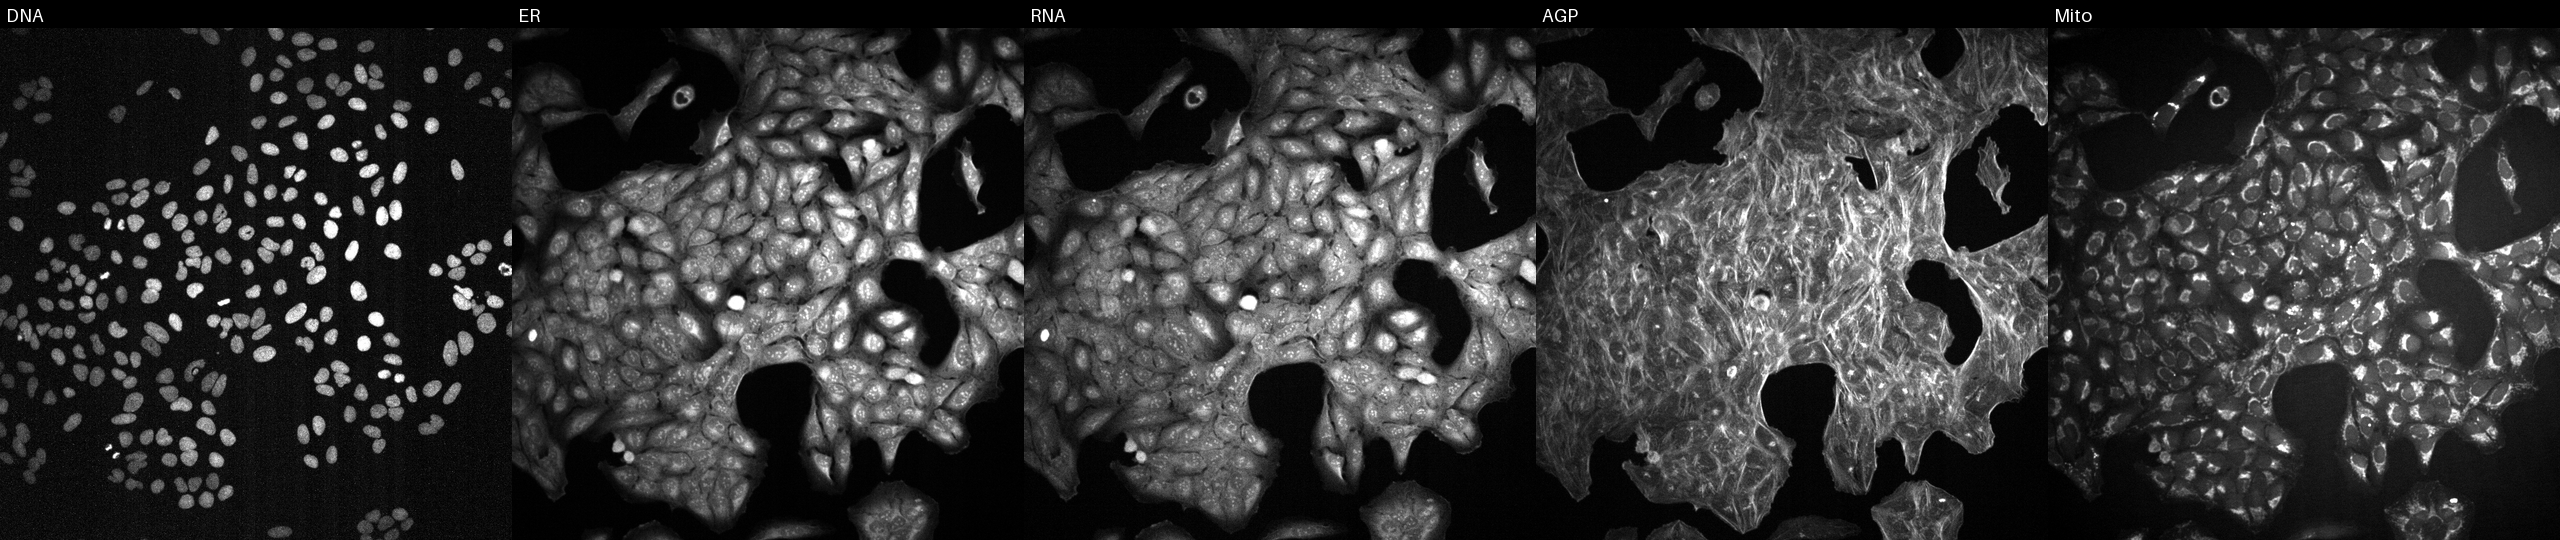
Channels (left→right): DNA, ER, RNA, AGP, and Mito. U2OS osteosarcoma cells exposed to a small-molecule compound. Cell Painting assay, JUMP-CP dataset.